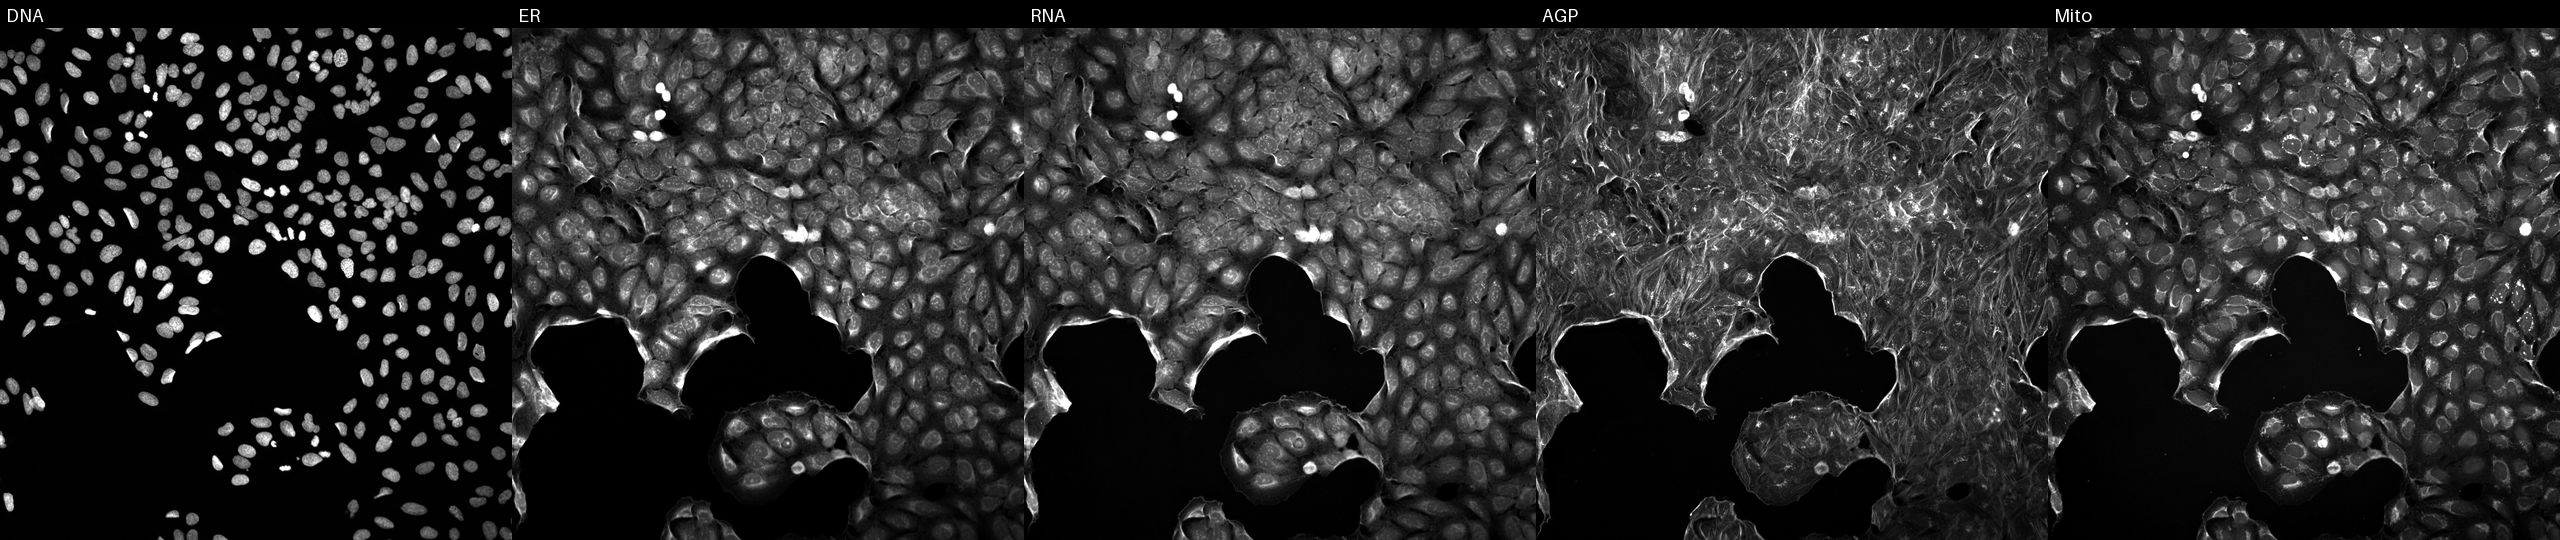
U2OS cells, Cell Painting assay, treated with a small-molecule compound. Panels show, left to right, DNA, ER, RNA, AGP, and Mito. Each panel is percentile-stretched 16-bit fluorescence. Source 5, plate ACPJUM051, well O17.